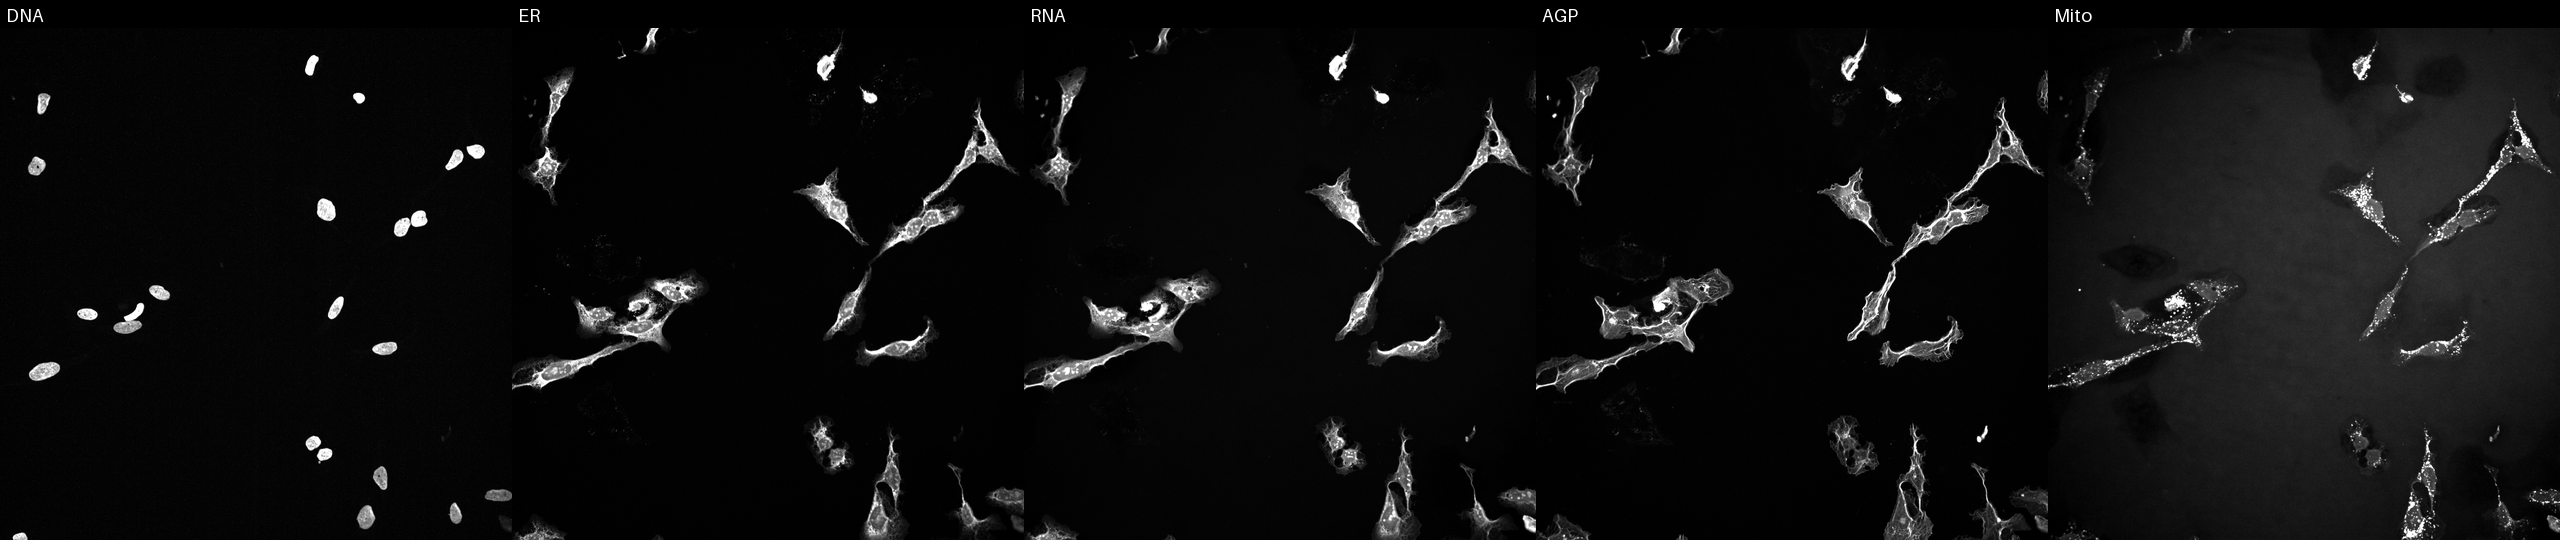
The five panels, left to right, show Hoechst 33342, concanavalin A, SYTO 14, phalloidin and WGA, MitoTracker. U2OS osteosarcoma cells perturbed with a small-molecule compound (InChIKey QNRODODTMXCRKU-UHFFFAOYSA-N) (JUMP id JCP2022_074702). Cell Painting assay, JUMP-CP dataset.